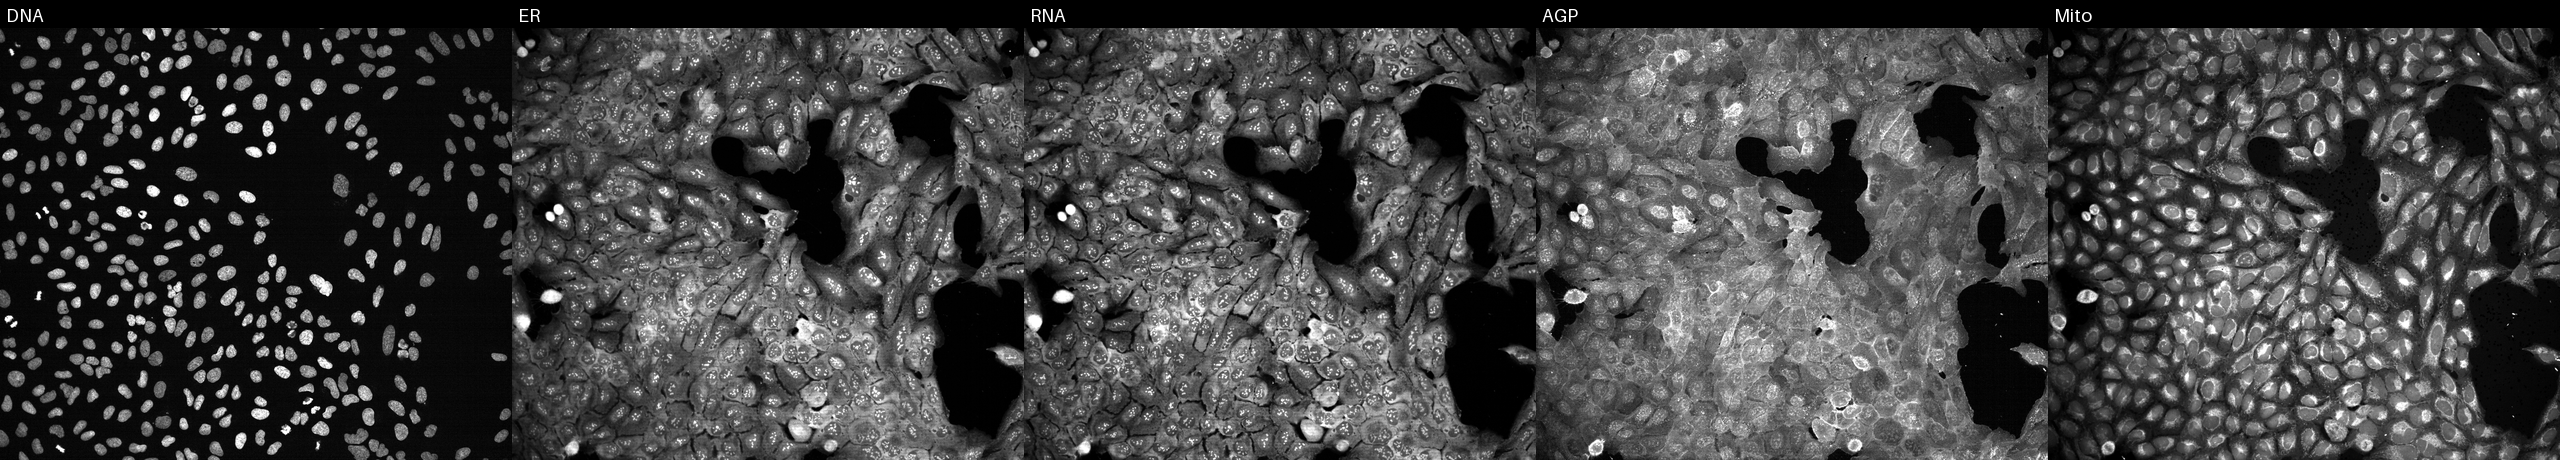
U2OS cells, Cell Painting assay, CRISPR-edited to disrupt HACL1. Panels show, left to right, Hoechst 33342, concanavalin A, SYTO 14, phalloidin and WGA, MitoTracker. Each panel is percentile-stretched 16-bit fluorescence.